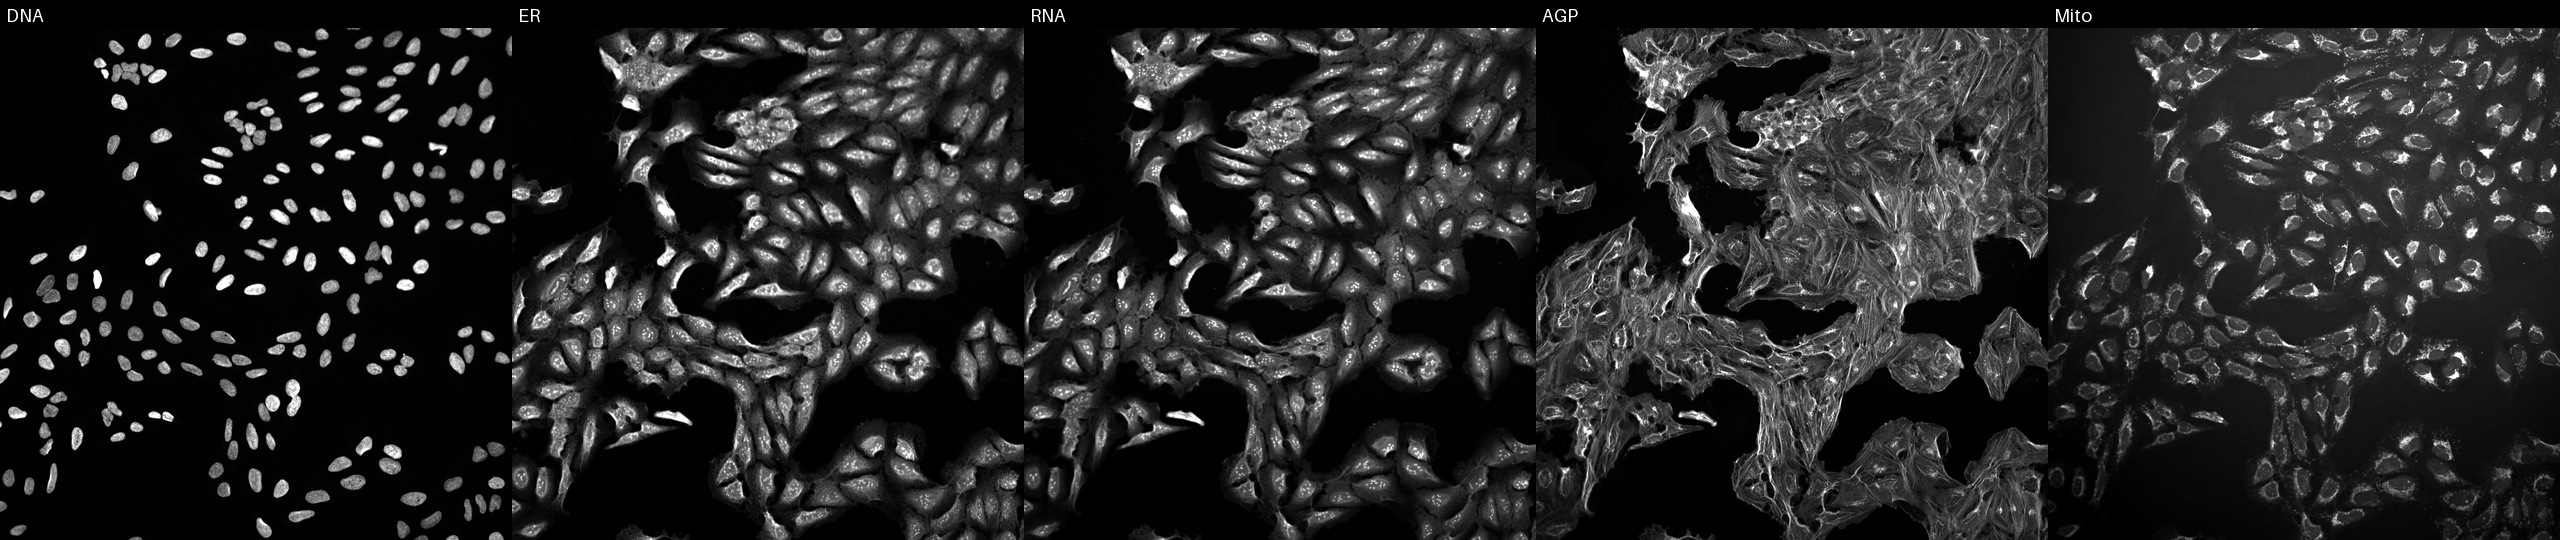
Five-channel Cell Painting image of U2OS cells perturbed with a small-molecule compound (InChIKey DXZRBHUCOHBAHP-UHFFFAOYSA-N) [SMILES: CCOC(=O)c1c(C(C#N)C=N)c2ccc(Cl)c(Cl)c2n1C]. Panels show, left to right, DNA, ER, RNA, AGP, and Mito. Source 10, plate Dest210726-160150, well C13.